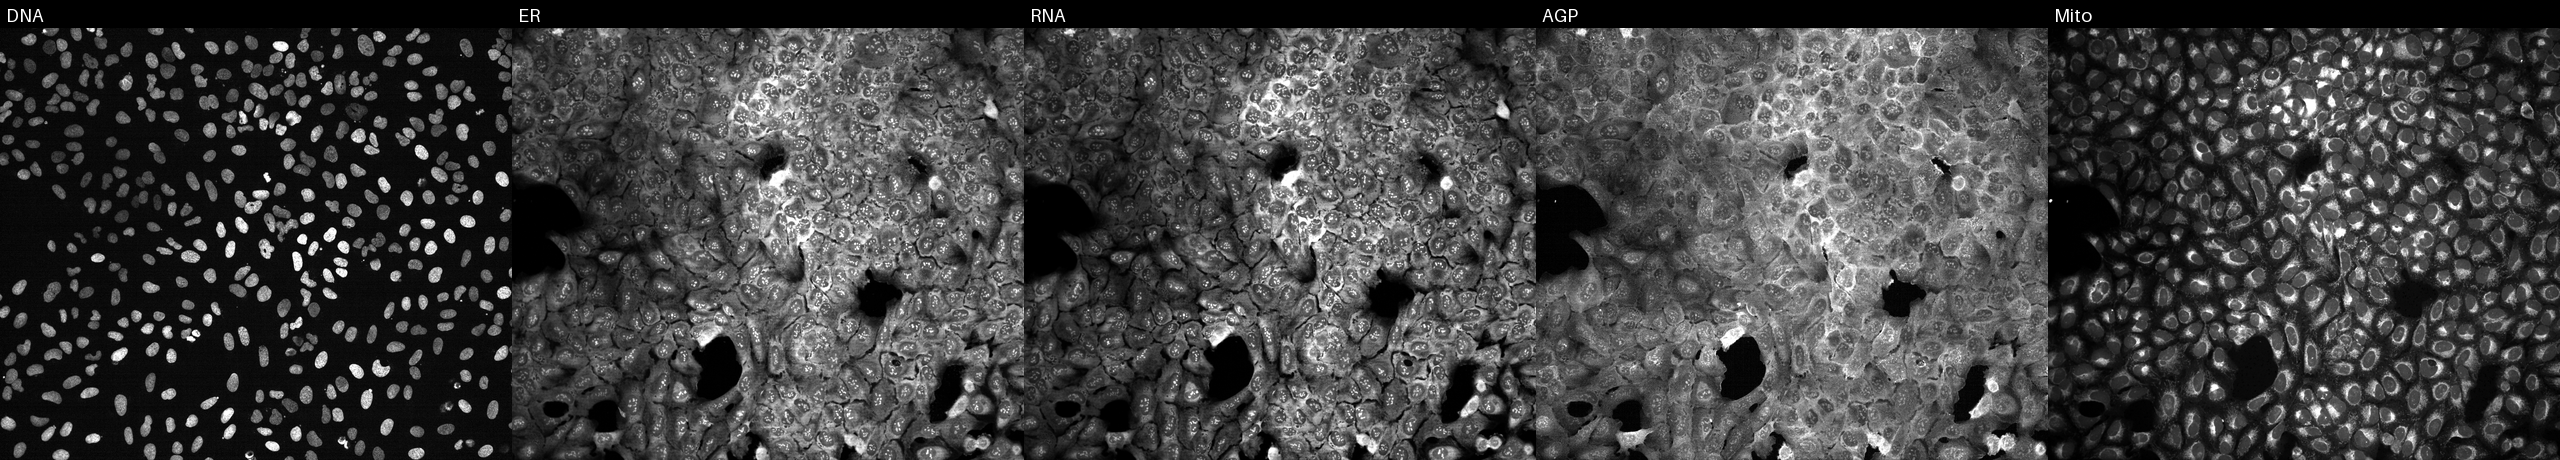
U2OS cells, Cell Painting assay, with PDE8B knocked out by CRISPR (JUMP id JCP2022_805004). From left to right: DNA, ER, RNA, AGP, and Mito. Each panel is percentile-stretched 16-bit fluorescence. Source 13, plate CP-CC9-R3-02, well H16.